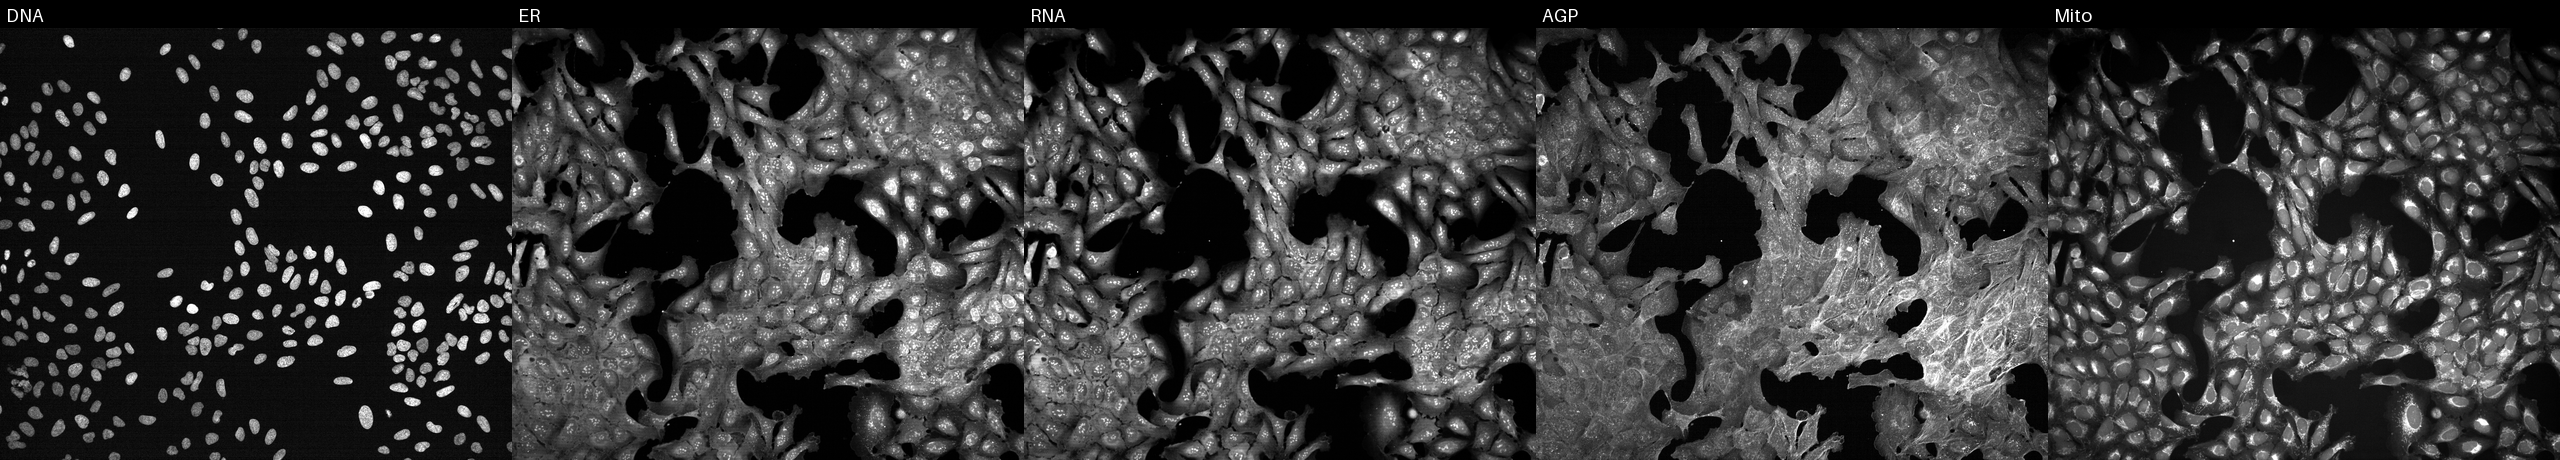
Five-channel Cell Painting image of U2OS cells exposed to DMSO alone as a negative control. Channels (left→right): Hoechst 33342, concanavalin A, SYTO 14, phalloidin and WGA, MitoTracker. Source 7, plate CP3-SC1-25, well M03.